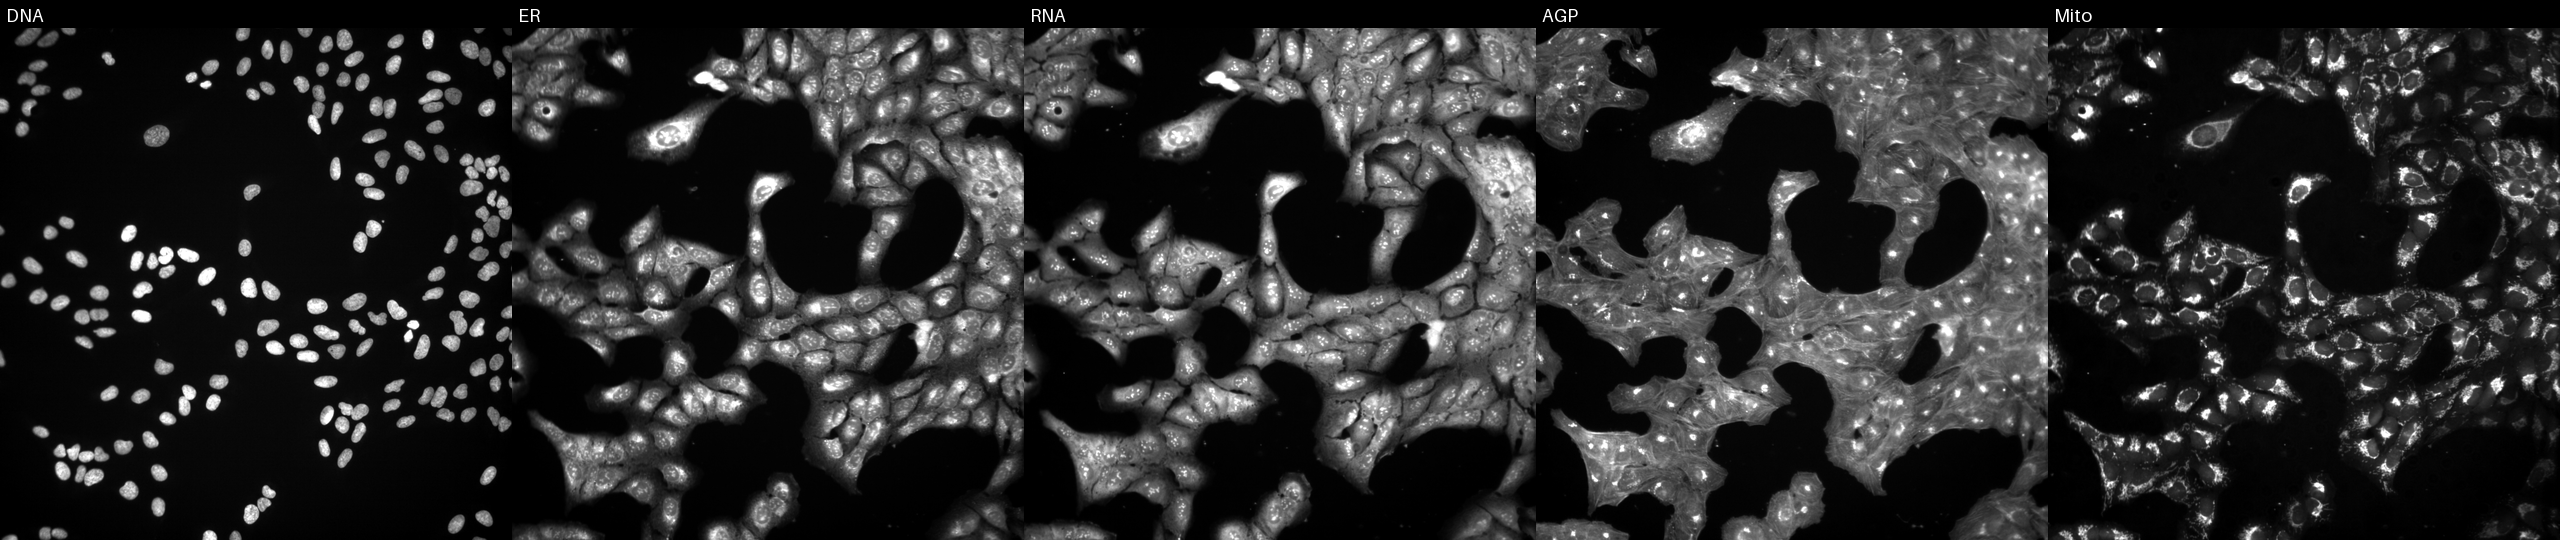
Channels (left→right): DNA (nuclei); ER (endoplasmic reticulum); RNA (nucleoli and cytoplasmic RNA); AGP (actin cytoskeleton, Golgi, and plasma membrane); Mito (mitochondria). U2OS osteosarcoma cells exposed to the positive-control compound aloxistatin. Cell Painting assay, JUMP-CP dataset. Source 3, plate BR5867b3, well I01.